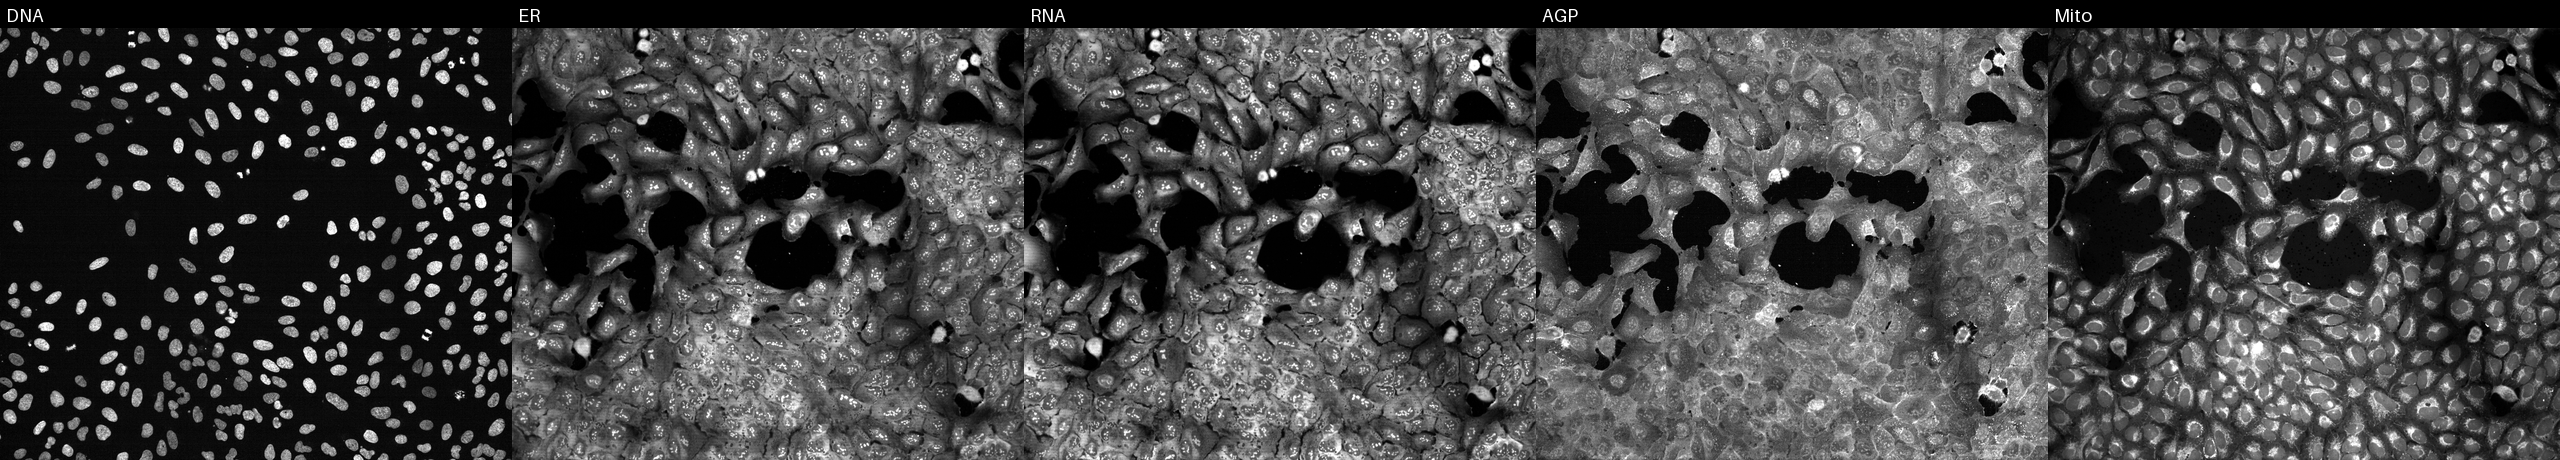
Channels (left→right): DNA (nuclei); ER (endoplasmic reticulum); RNA (nucleoli and cytoplasmic RNA); AGP (actin cytoskeleton, Golgi, and plasma membrane); Mito (mitochondria). U2OS osteosarcoma cells following CRISPR knockout of HBZ (JUMP id JCP2022_803030). Cell Painting assay, JUMP-CP dataset. Source 13, plate CP-CC9-R5-01, well B10.